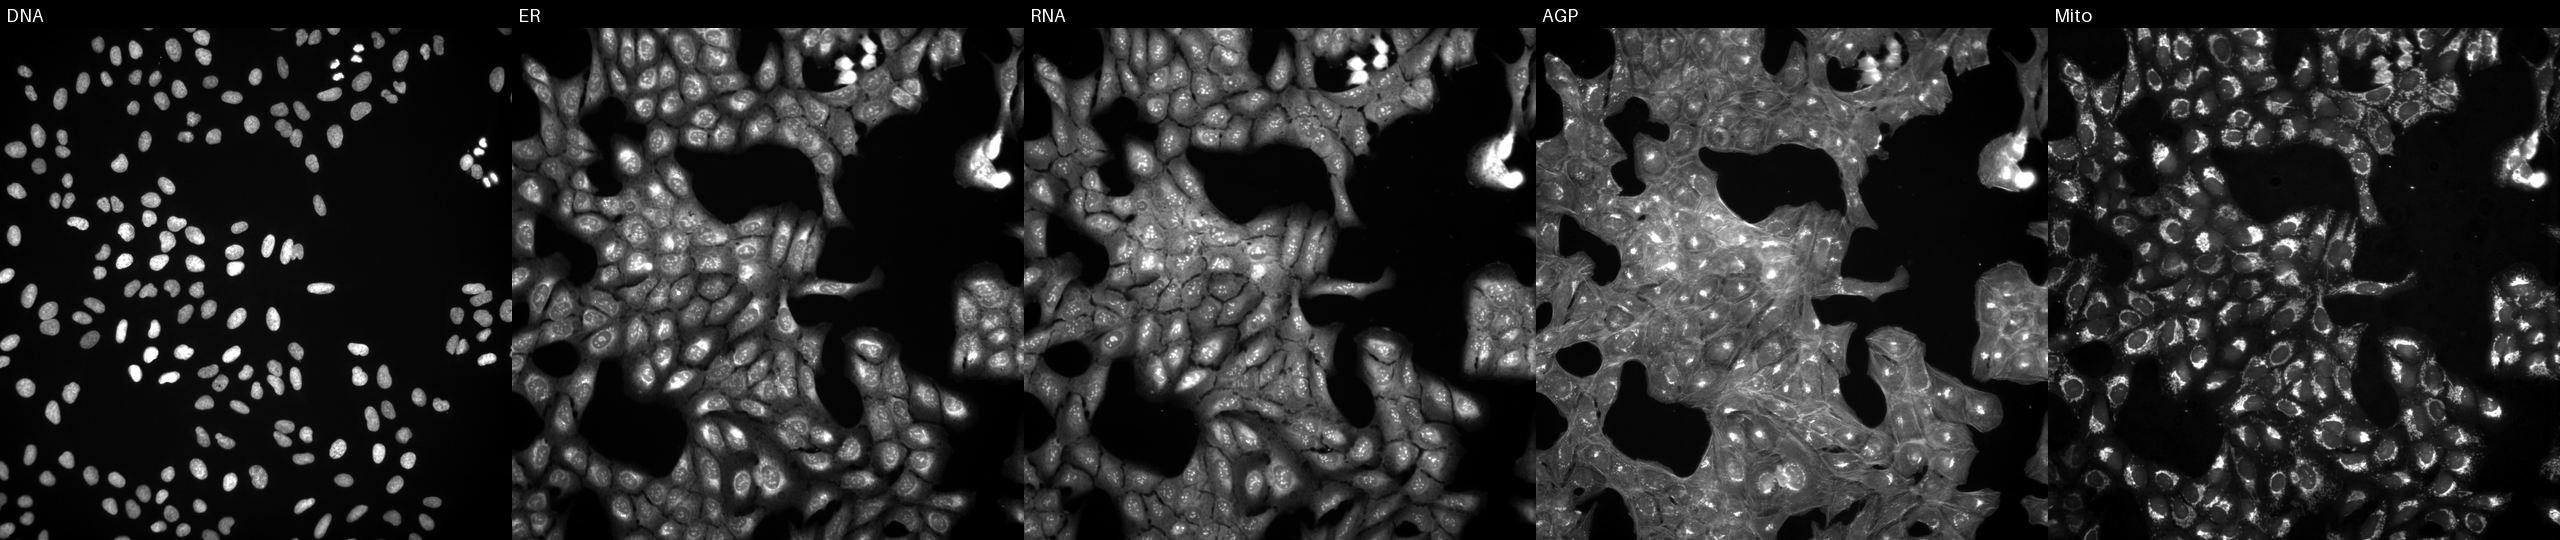
This image strip shows the five Cell Painting channels for a single field of U2OS cells treated with DMSO vehicle only (negative control). Panels show, left to right, DNA (nuclei); ER (endoplasmic reticulum); RNA (nucleoli and cytoplasmic RNA); AGP (actin cytoskeleton, Golgi, and plasma membrane); Mito (mitochondria). Source 3, plate BR5867b3, well M23.